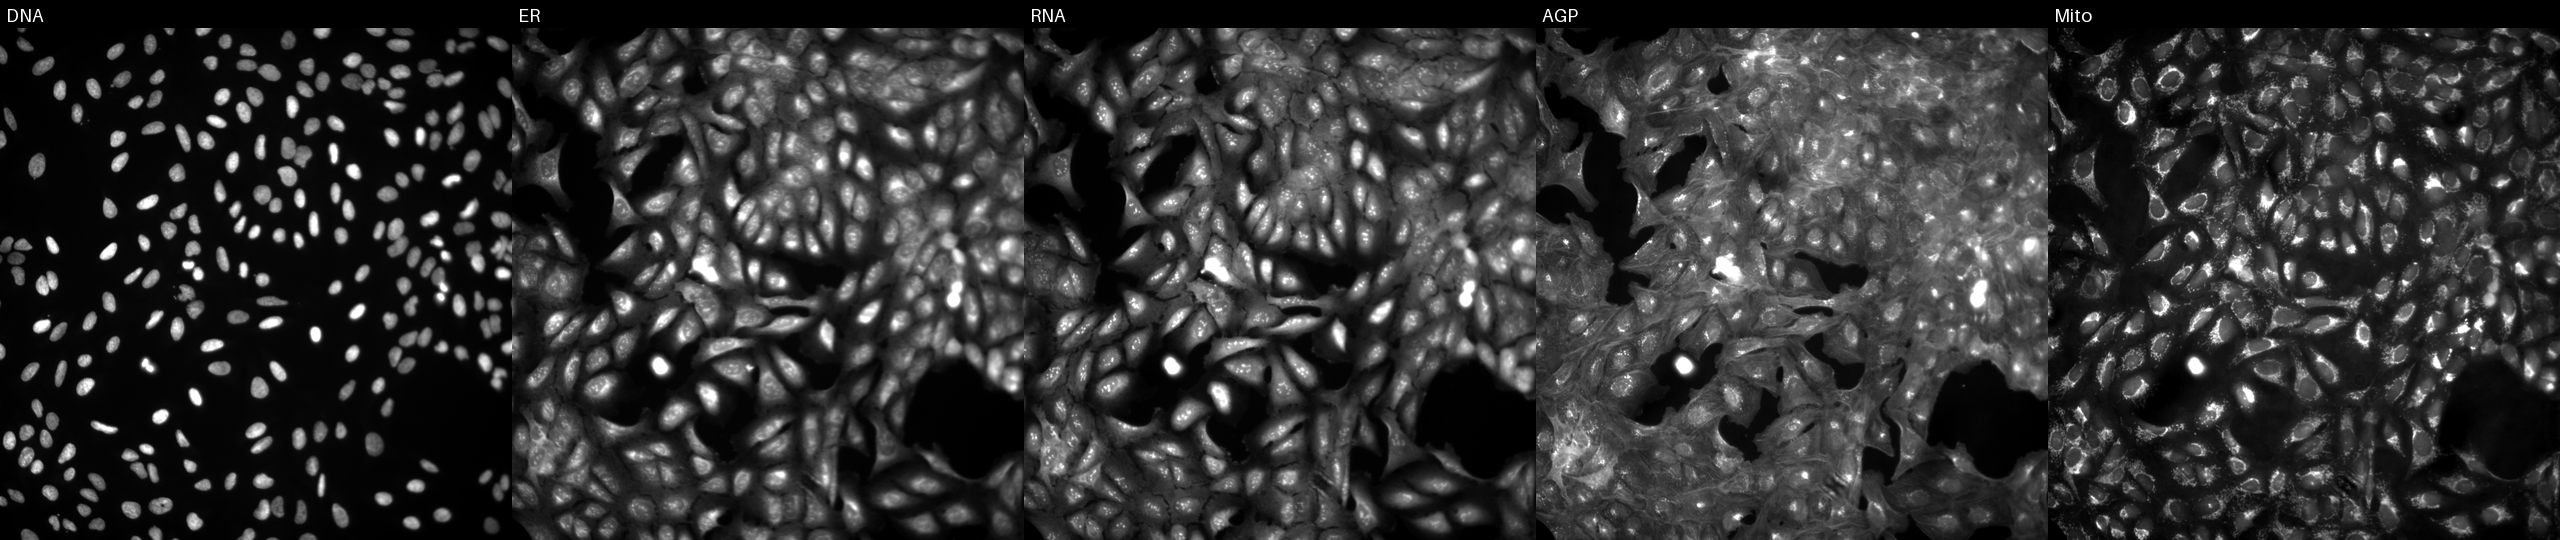
Channels (left→right): Hoechst 33342, concanavalin A, SYTO 14, phalloidin and WGA, MitoTracker. U2OS osteosarcoma cells in an empty control well (no perturbation) (JUMP id JCP2022_999999). Cell Painting assay, JUMP-CP dataset.